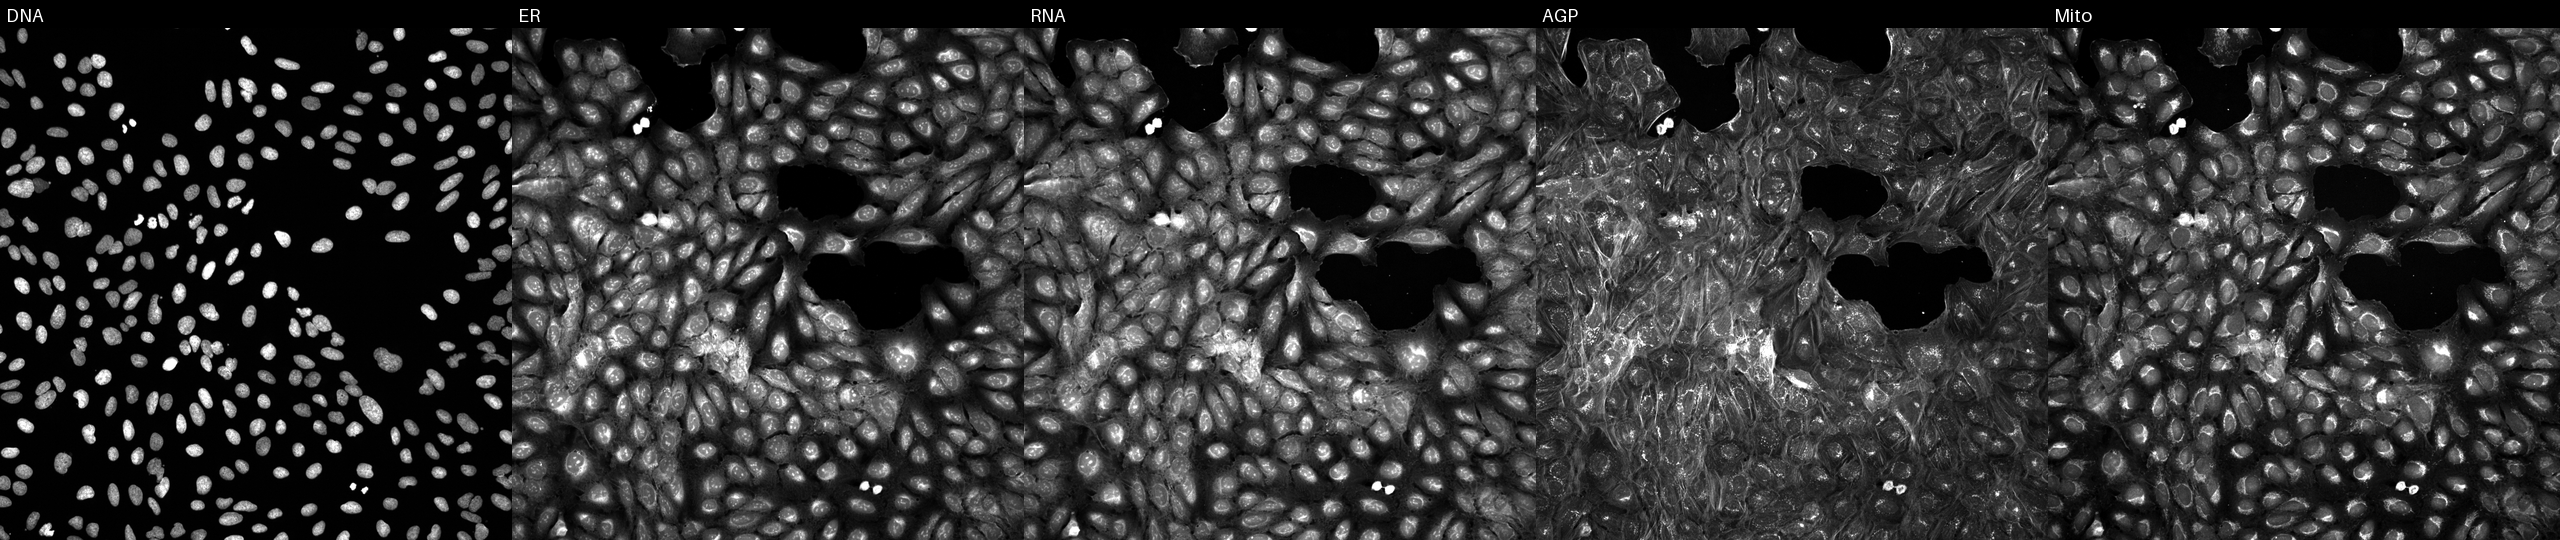
Five-channel Cell Painting image of U2OS cells perturbed with a small-molecule compound (InChIKey NSPVRRQZBLGXST-UHFFFAOYSA-N) [SMILES: O=C(N=c1[nH]nc(-c2ccccn2)s1)NCc1ccnc(-n2cccn2)c1]. Channels (left→right): DNA (nuclei); ER (endoplasmic reticulum); RNA (nucleoli and cytoplasmic RNA); AGP (actin cytoskeleton, Golgi, and plasma membrane); Mito (mitochondria).